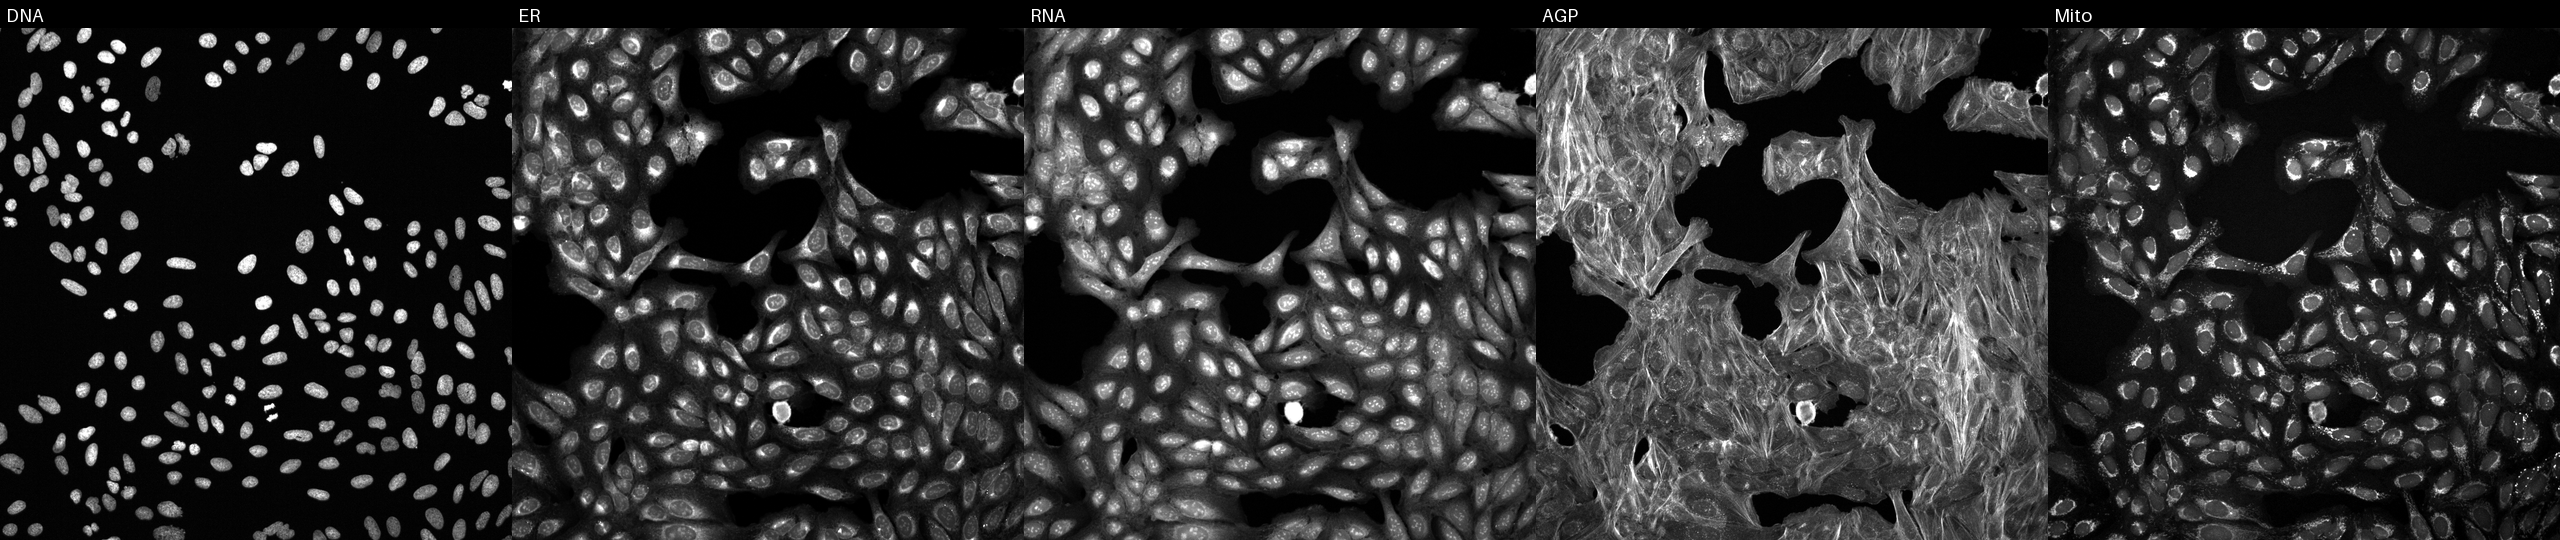
High-content fluorescence microscopy (Cell Painting). Cell line: U2OS. Perturbation: exposed to a small-molecule compound. Panels show, left to right, Hoechst 33342, concanavalin A, SYTO 14, phalloidin and WGA, MitoTracker.